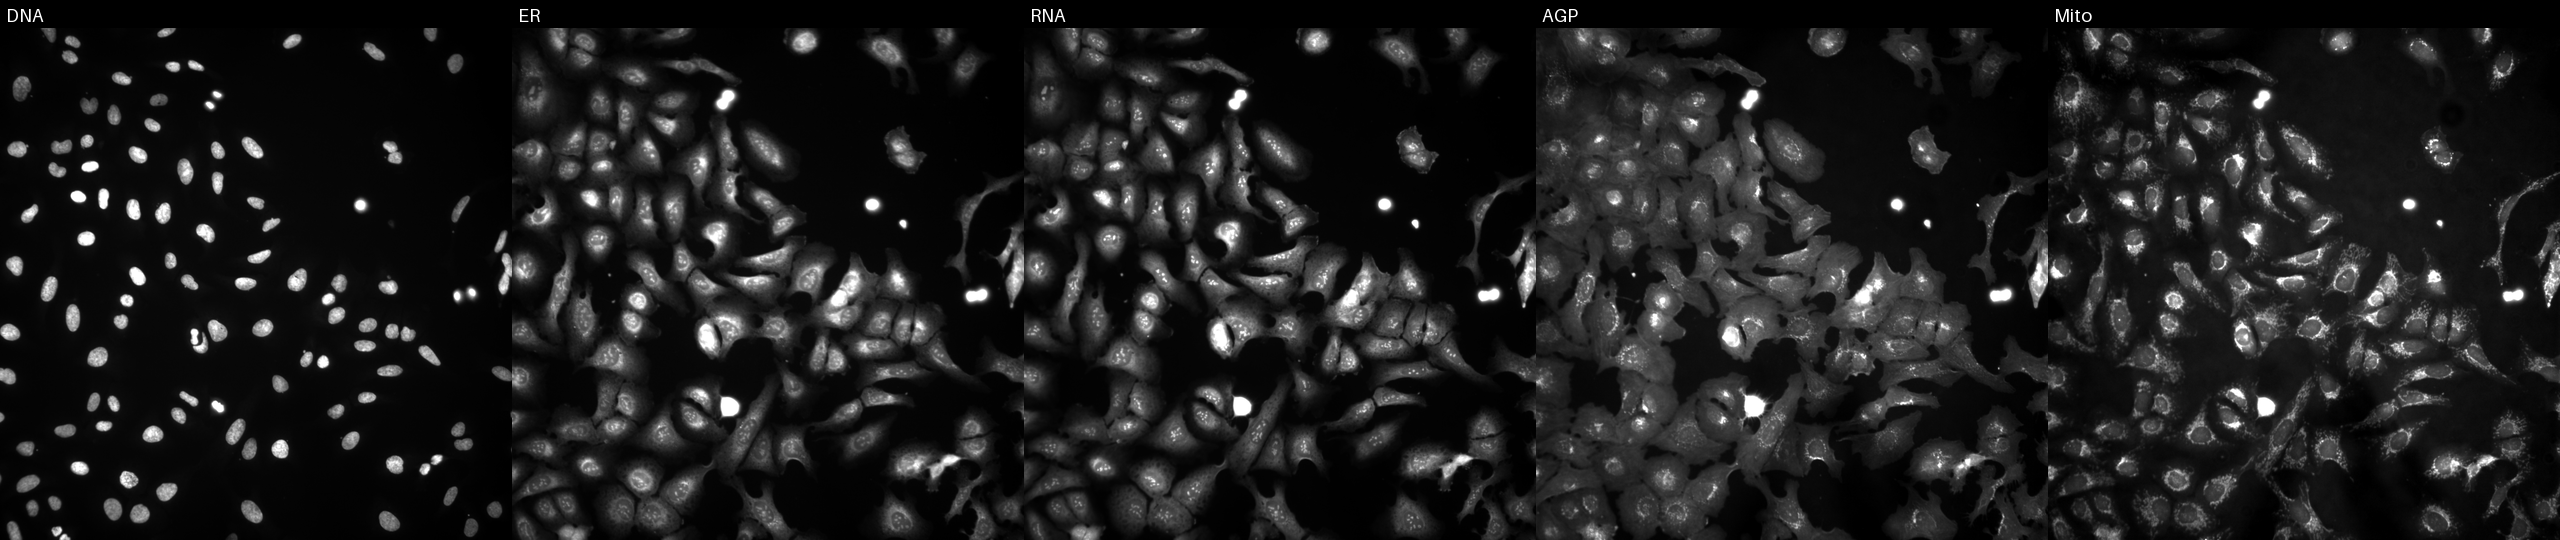
U2OS cells, Cell Painting assay, transduced with an ORF construct for PLS3 (JUMP id JCP2022_901146). Channels (left→right): DNA, ER, RNA, AGP, and Mito. Each panel is percentile-stretched 16-bit fluorescence. Source 4, plate BR00121543, well E17.